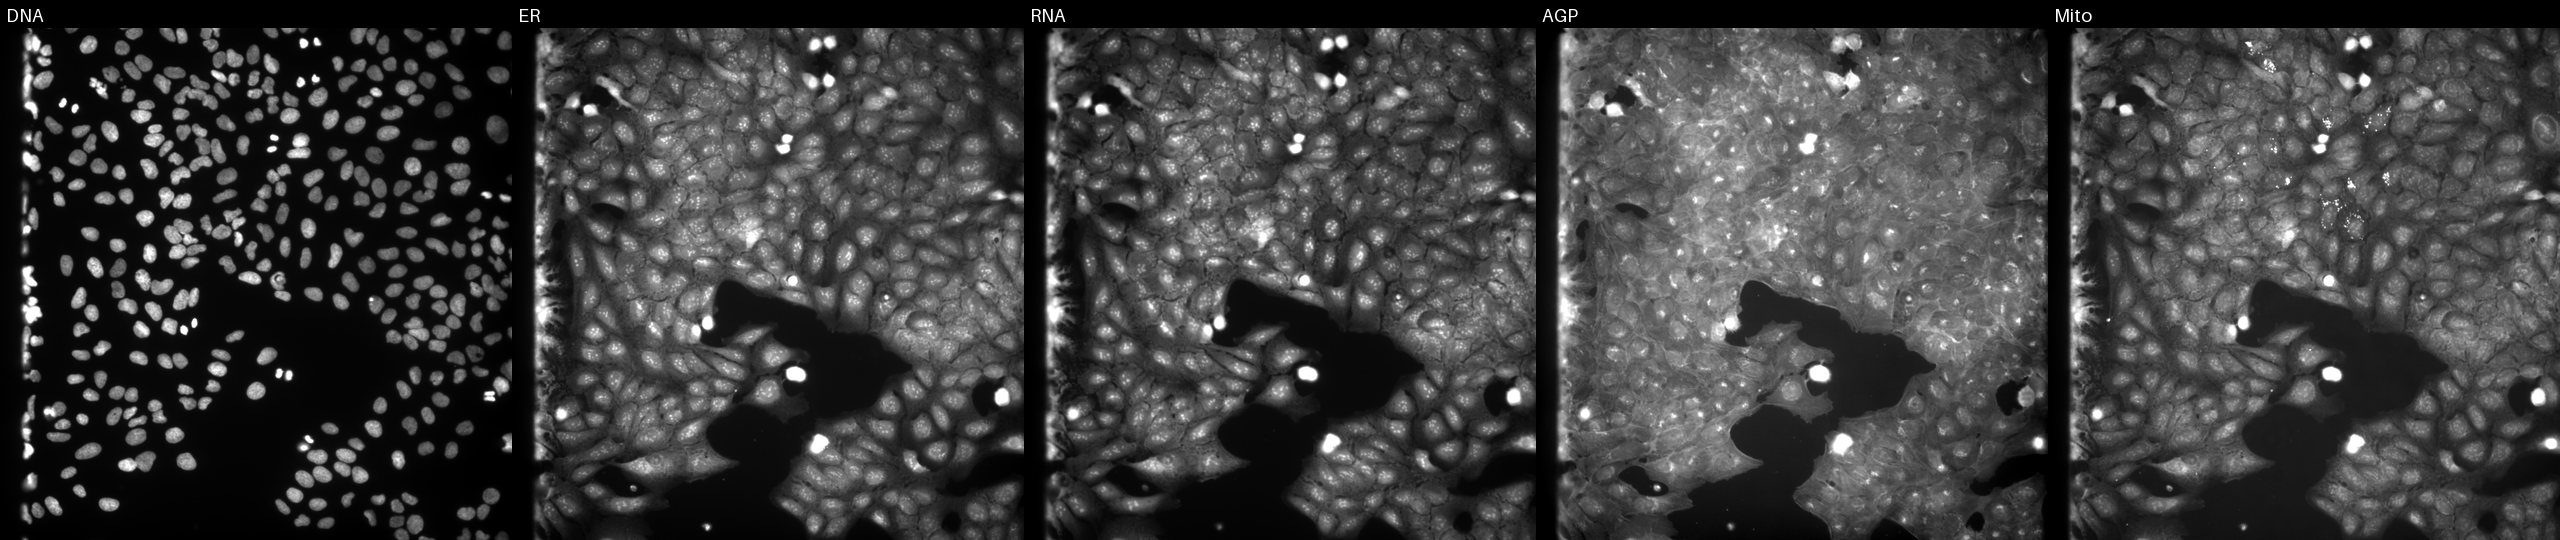
U2OS cells, Cell Painting assay, perturbed with a small-molecule compound (JUMP id JCP2022_061586). Channels (left→right): Hoechst 33342, concanavalin A, SYTO 14, phalloidin and WGA, MitoTracker. Each panel is percentile-stretched 16-bit fluorescence. Source 9, plate GR00003381, well C12.